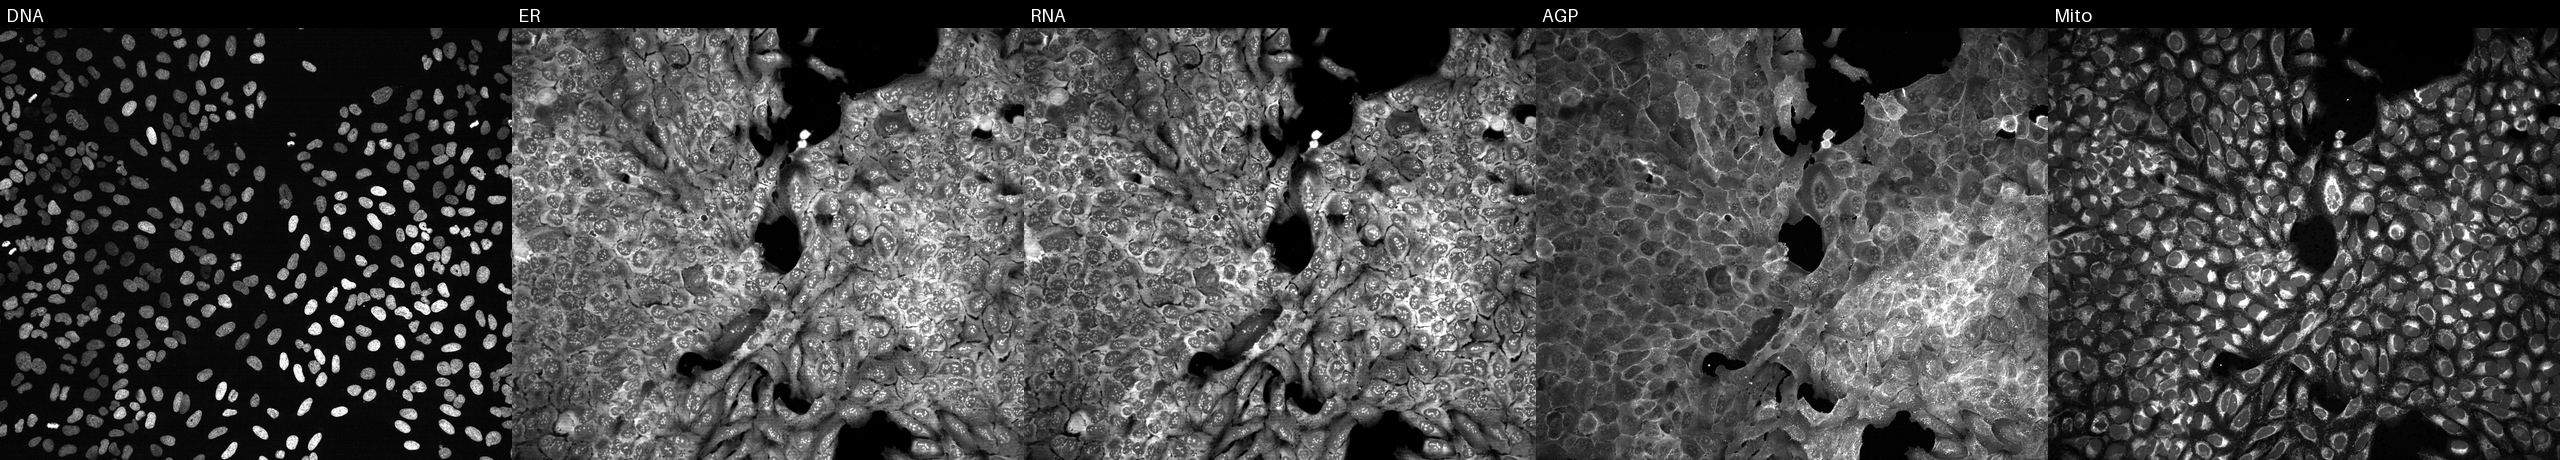
High-content fluorescence microscopy (Cell Painting). Cell line: U2OS. Perturbation: with ASRGL1 knocked out by CRISPR (JUMP id JCP2022_800657). The five panels, left to right, show DNA (nuclei); ER (endoplasmic reticulum); RNA (nucleoli and cytoplasmic RNA); AGP (actin cytoskeleton, Golgi, and plasma membrane); Mito (mitochondria).